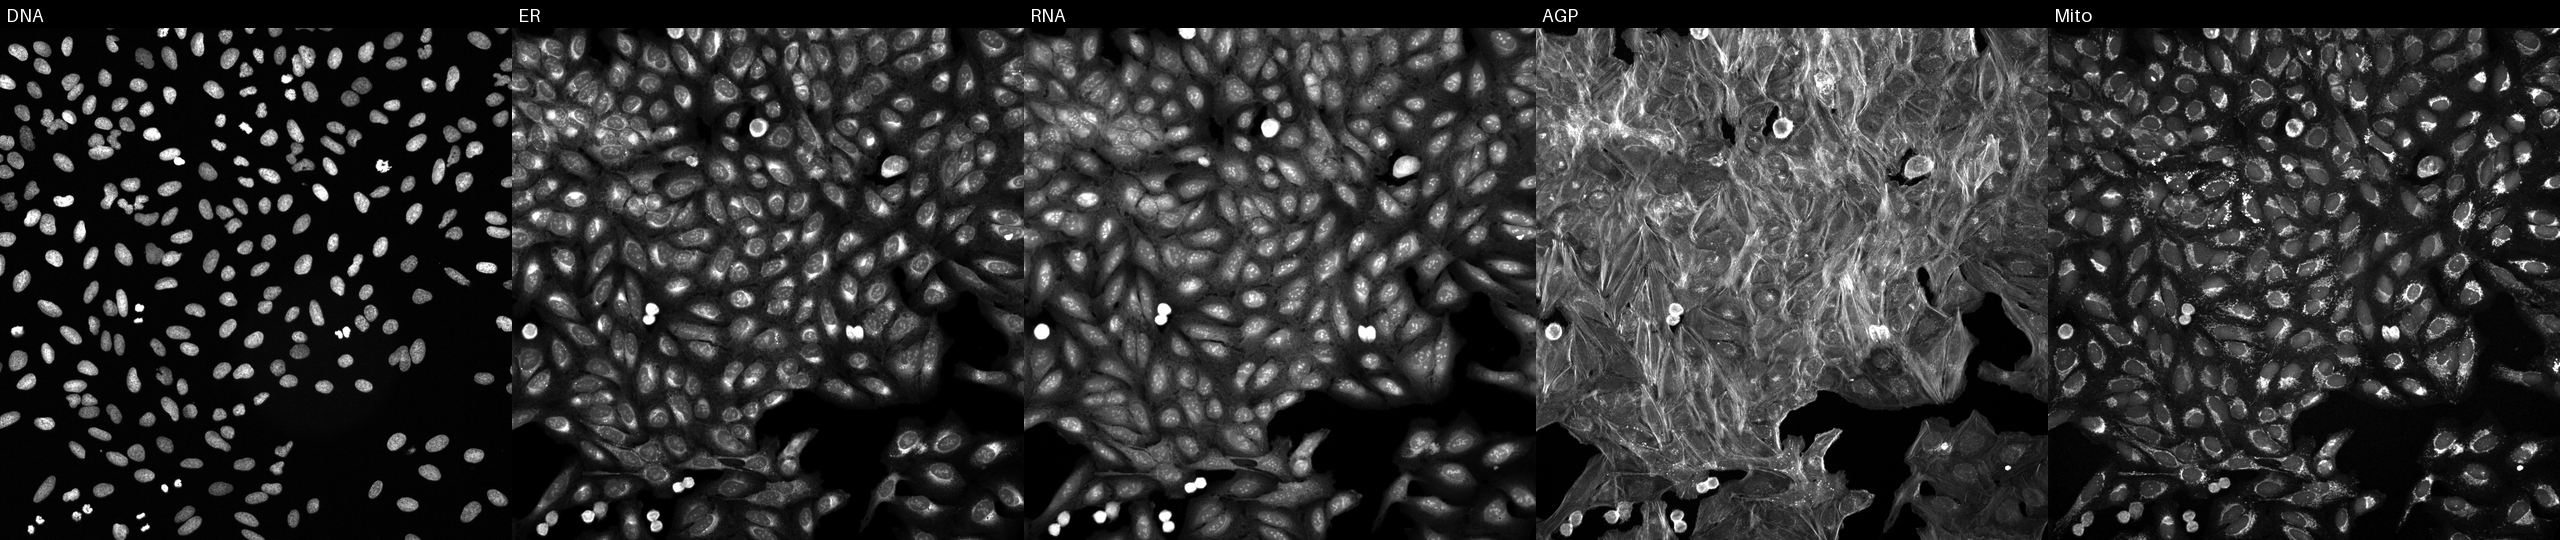
U2OS cells, Cell Painting assay, treated with DMSO vehicle only (negative control). The five panels, left to right, show DNA, ER, RNA, AGP, and Mito. Each panel is percentile-stretched 16-bit fluorescence. Source 6, plate 110000293081, well E05.